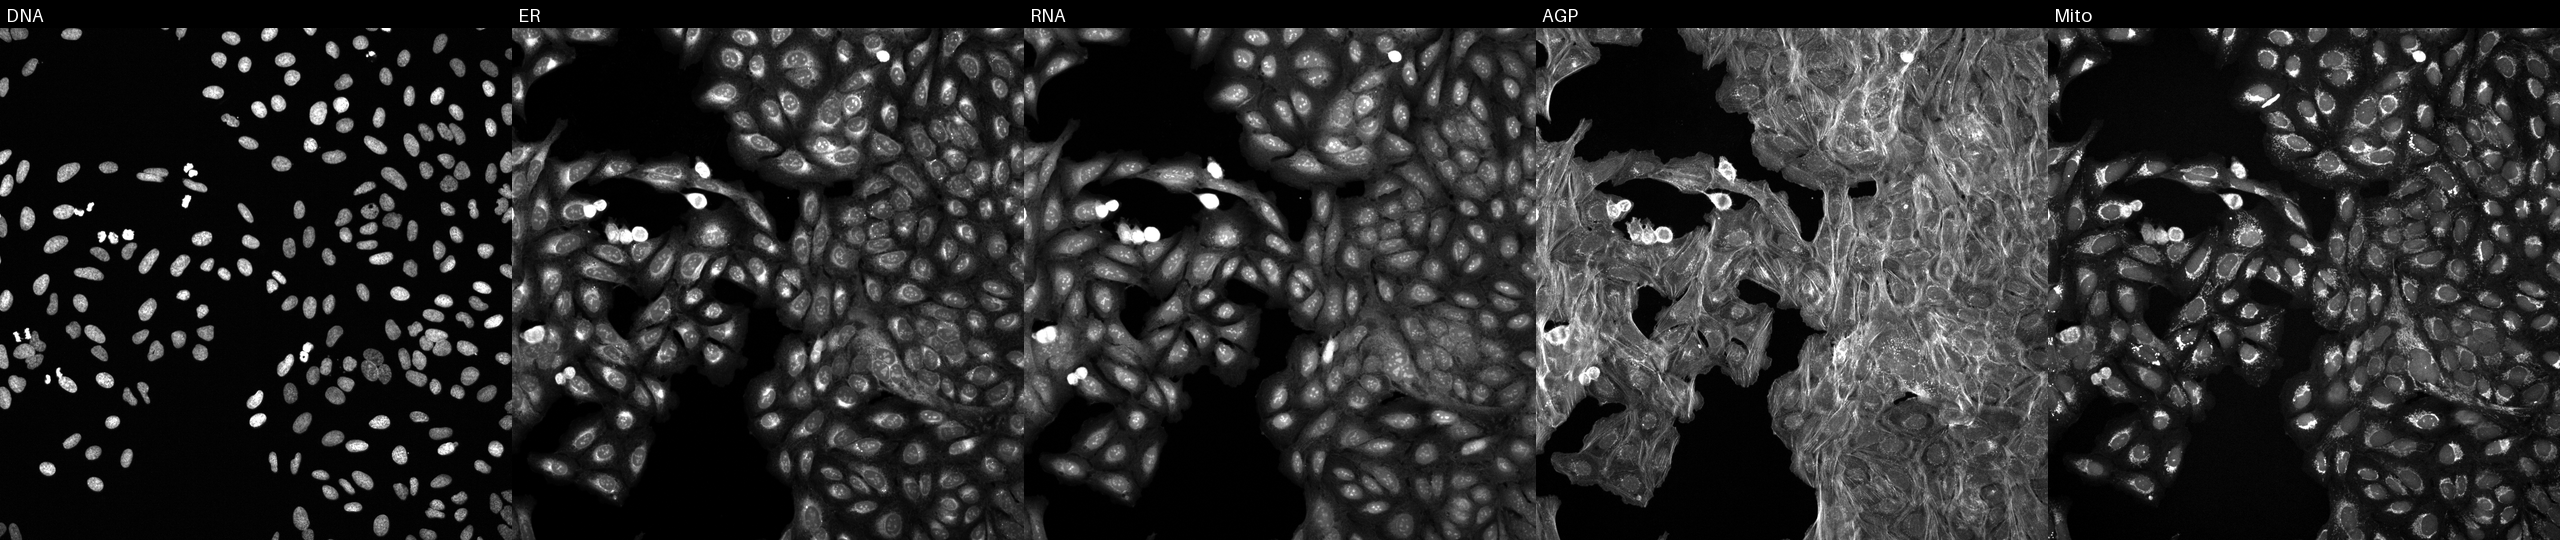
The five panels, left to right, show DNA (nuclei); ER (endoplasmic reticulum); RNA (nucleoli and cytoplasmic RNA); AGP (actin cytoskeleton, Golgi, and plasma membrane); Mito (mitochondria). U2OS osteosarcoma cells exposed to a small-molecule compound. Cell Painting assay, JUMP-CP dataset.